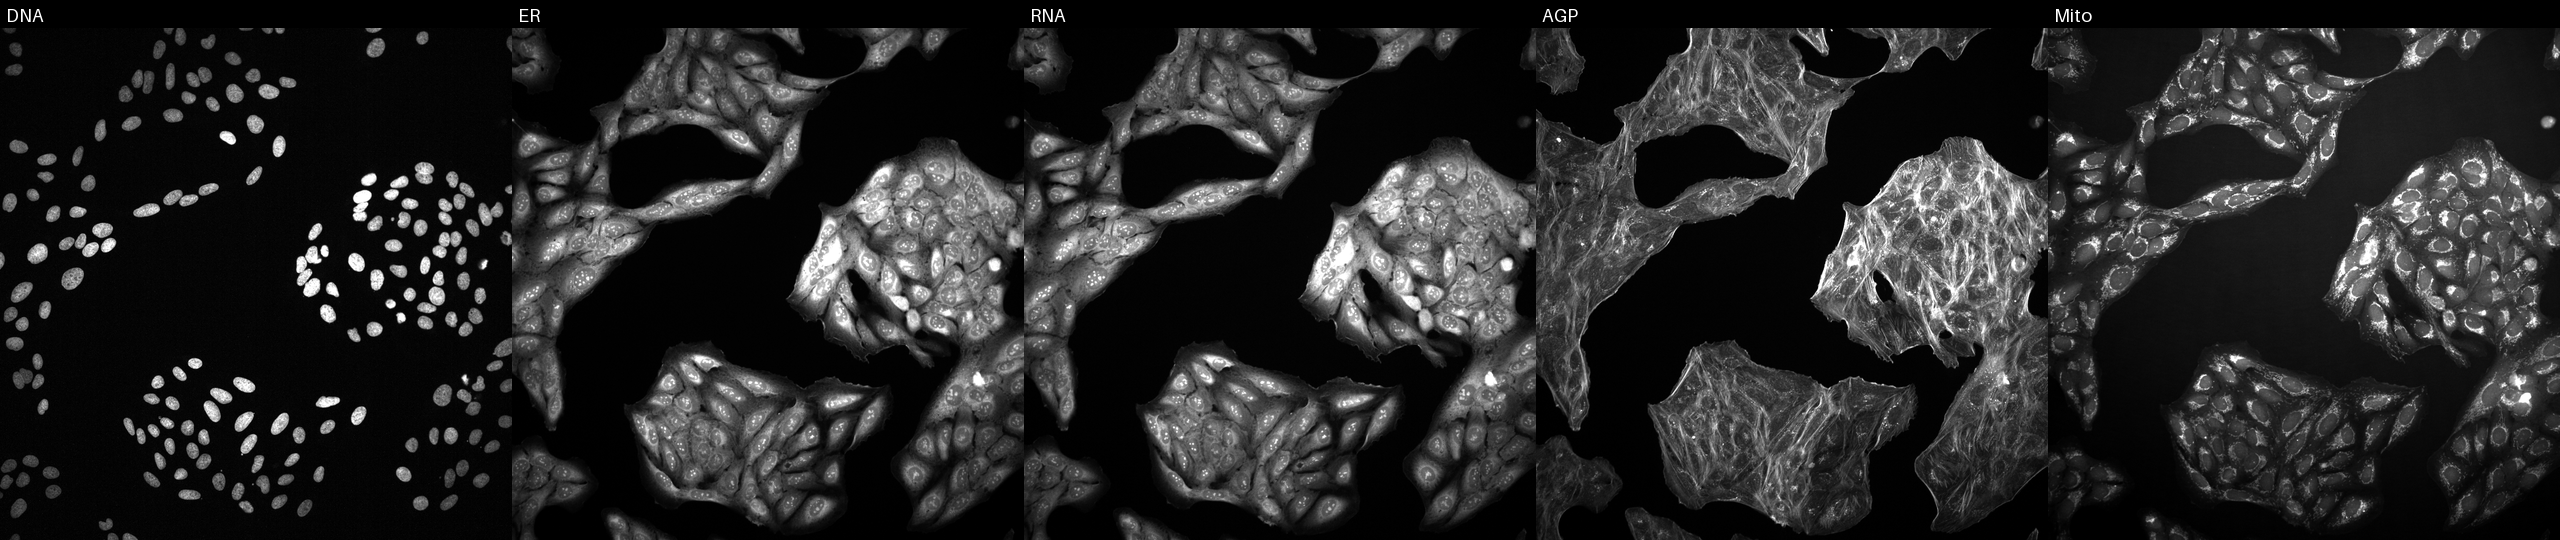
Channels (left→right): Hoechst 33342, concanavalin A, SYTO 14, phalloidin and WGA, MitoTracker. U2OS osteosarcoma cells treated with a small-molecule compound (InChIKey MENNDDDTIIZDDN-UHFFFAOYSA-N) (JUMP id JCP2022_053626). Cell Painting assay, JUMP-CP dataset.